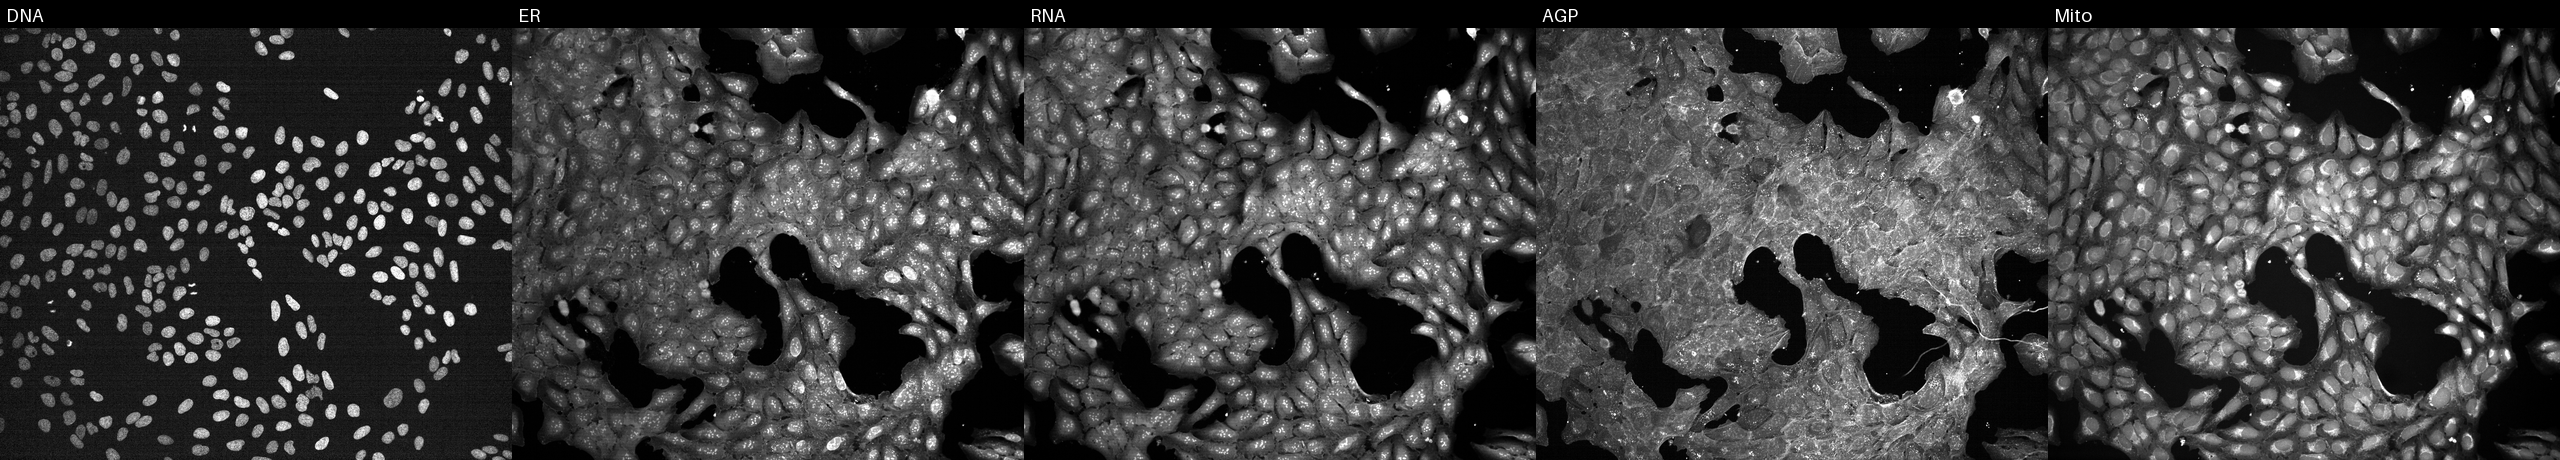
Five-channel Cell Painting image of U2OS cells exposed to a small-molecule compound (JUMP id JCP2022_069672). From left to right: DNA, ER, RNA, AGP, and Mito.